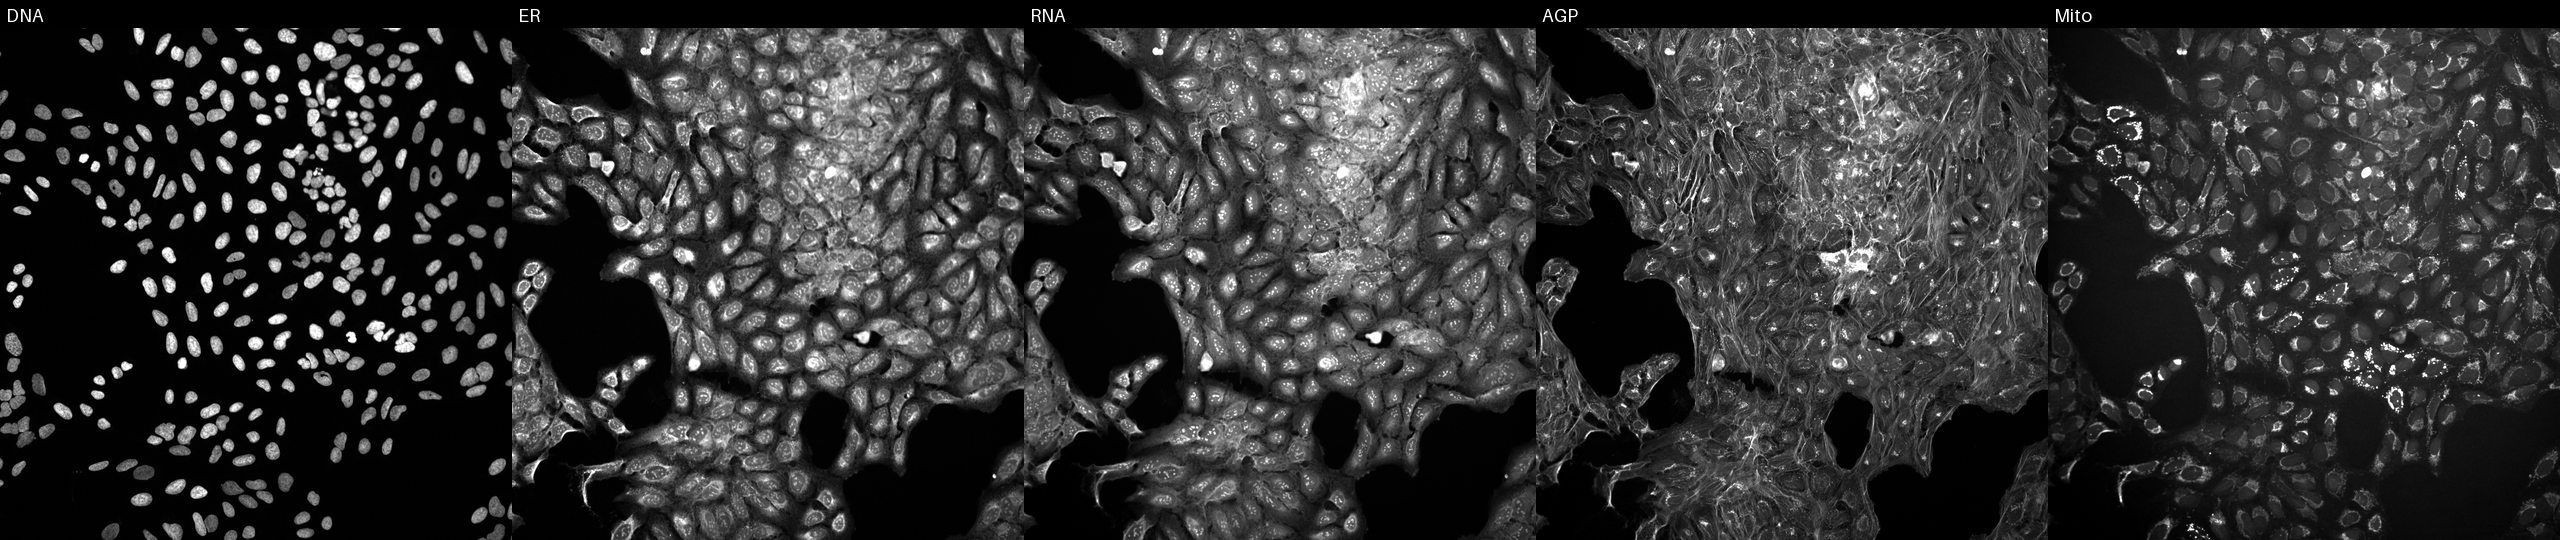
U2OS cells, Cell Painting assay, perturbed with a small-molecule compound (InChIKey KRQWMHRTMOYJMS-UHFFFAOYSA-N) [SMILES: O=C(Cn1cccc1)N1CCC(Oc2cccc3cccnc23)CC1] (JUMP id JCP2022_046568). From left to right: DNA (nuclei); ER (endoplasmic reticulum); RNA (nucleoli and cytoplasmic RNA); AGP (actin cytoskeleton, Golgi, and plasma membrane); Mito (mitochondria). Each panel is percentile-stretched 16-bit fluorescence.